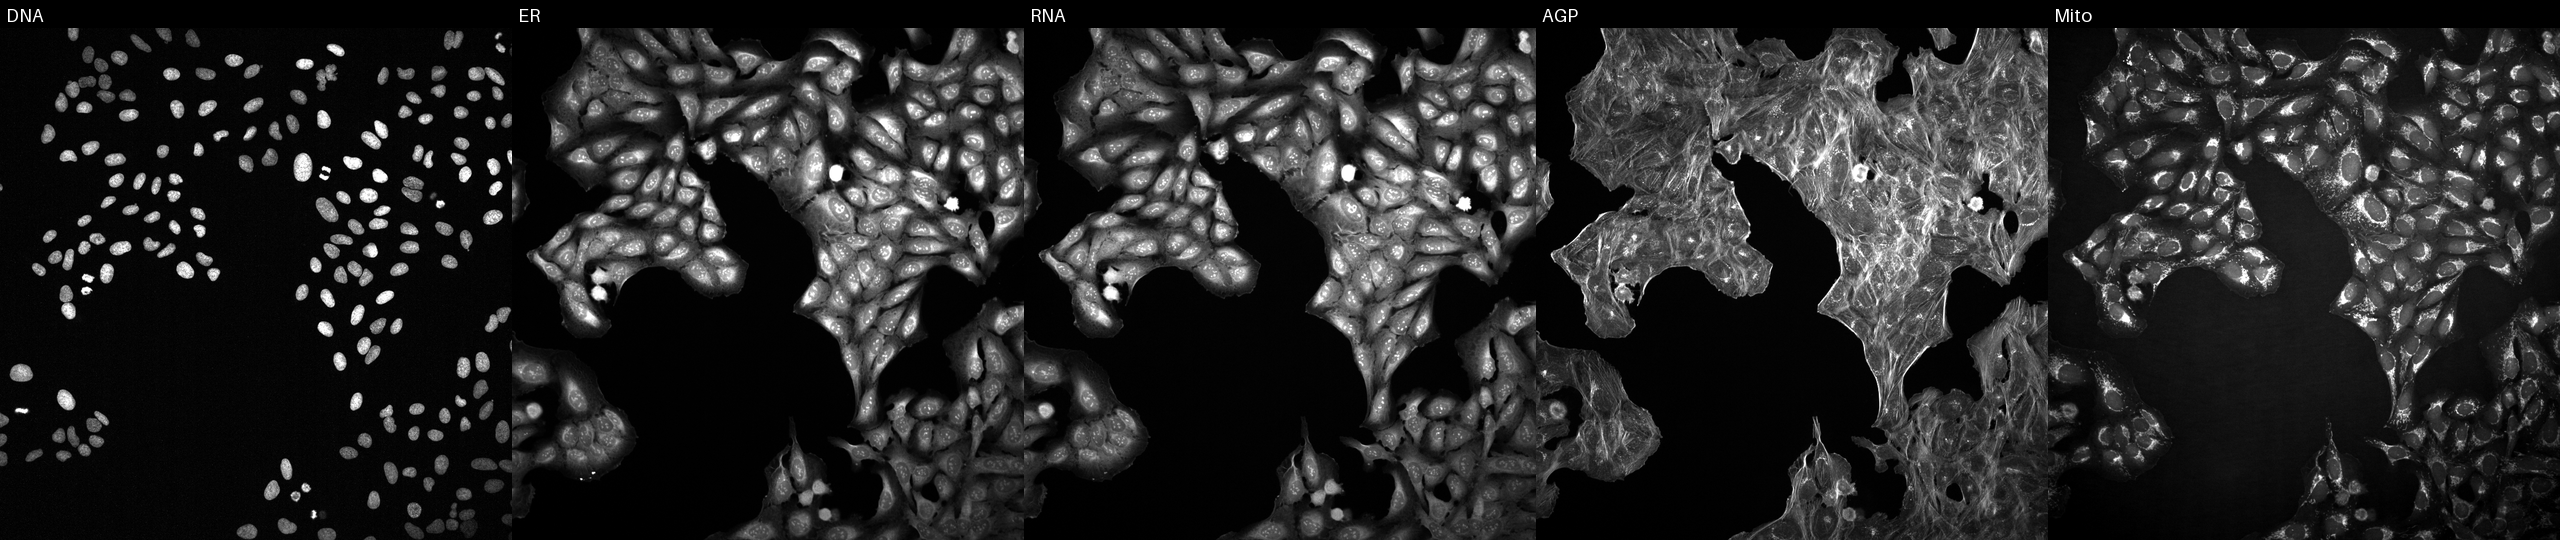
U2OS cells, Cell Painting assay, with an unidentified perturbation (not annotated in JUMP metadata). From left to right: DNA, ER, RNA, AGP, and Mito. Each panel is percentile-stretched 16-bit fluorescence. Source 2, plate 1053601756, well H10.